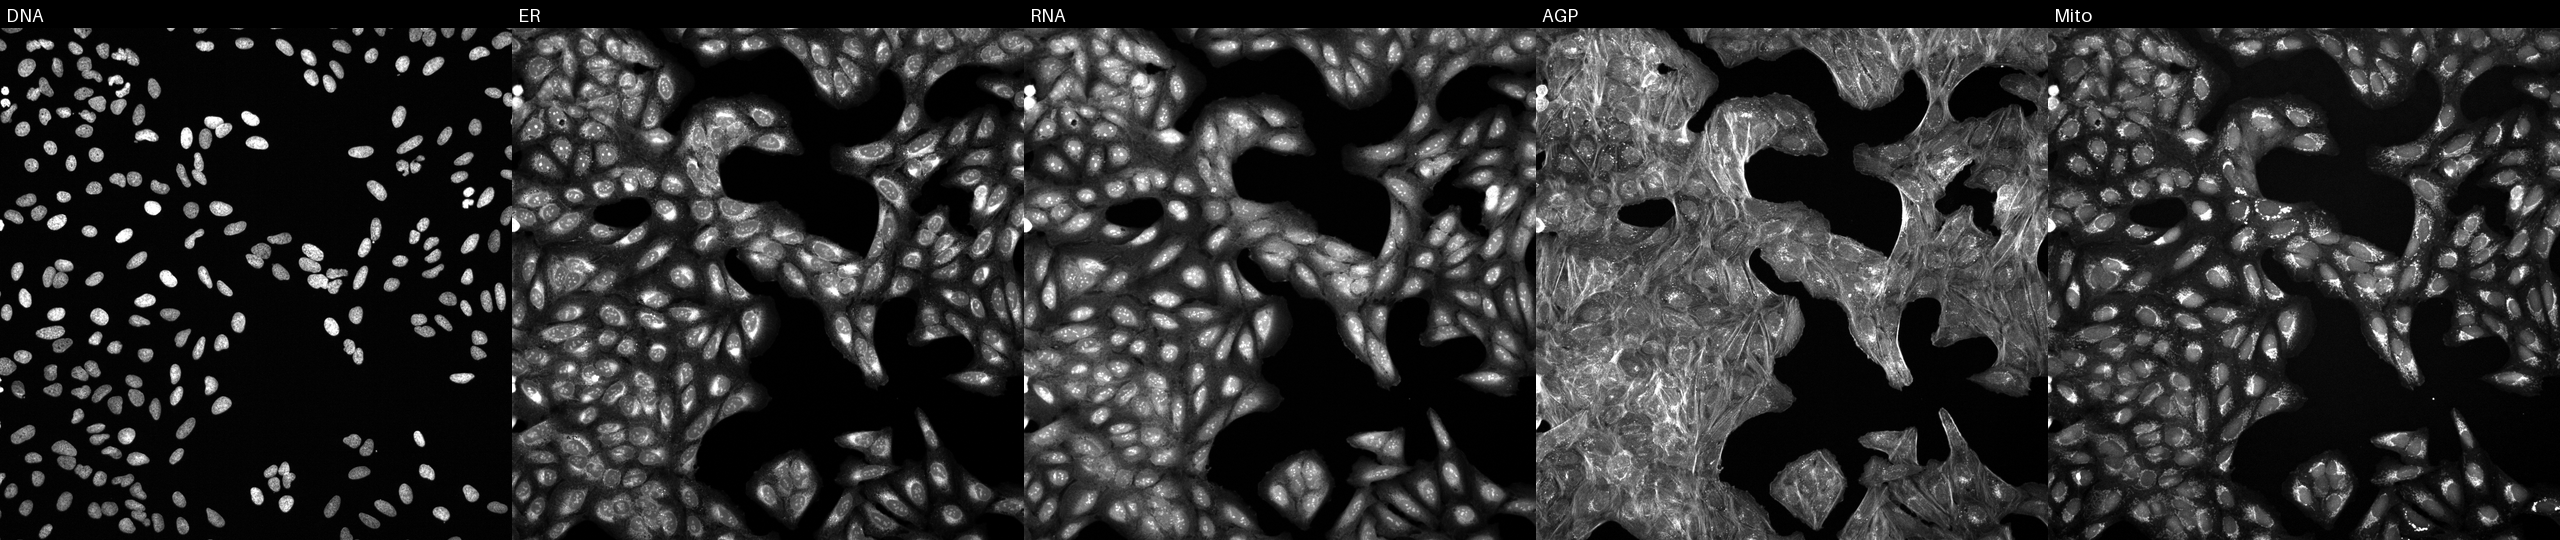
Channels (left→right): Hoechst 33342, concanavalin A, SYTO 14, phalloidin and WGA, MitoTracker. U2OS osteosarcoma cells treated with a small-molecule compound (InChIKey CEUORZQYGODEFX-UHFFFAOYSA-N) (JUMP id JCP2022_010654). Cell Painting assay, JUMP-CP dataset. Source 6, plate 110000294901, well P13.